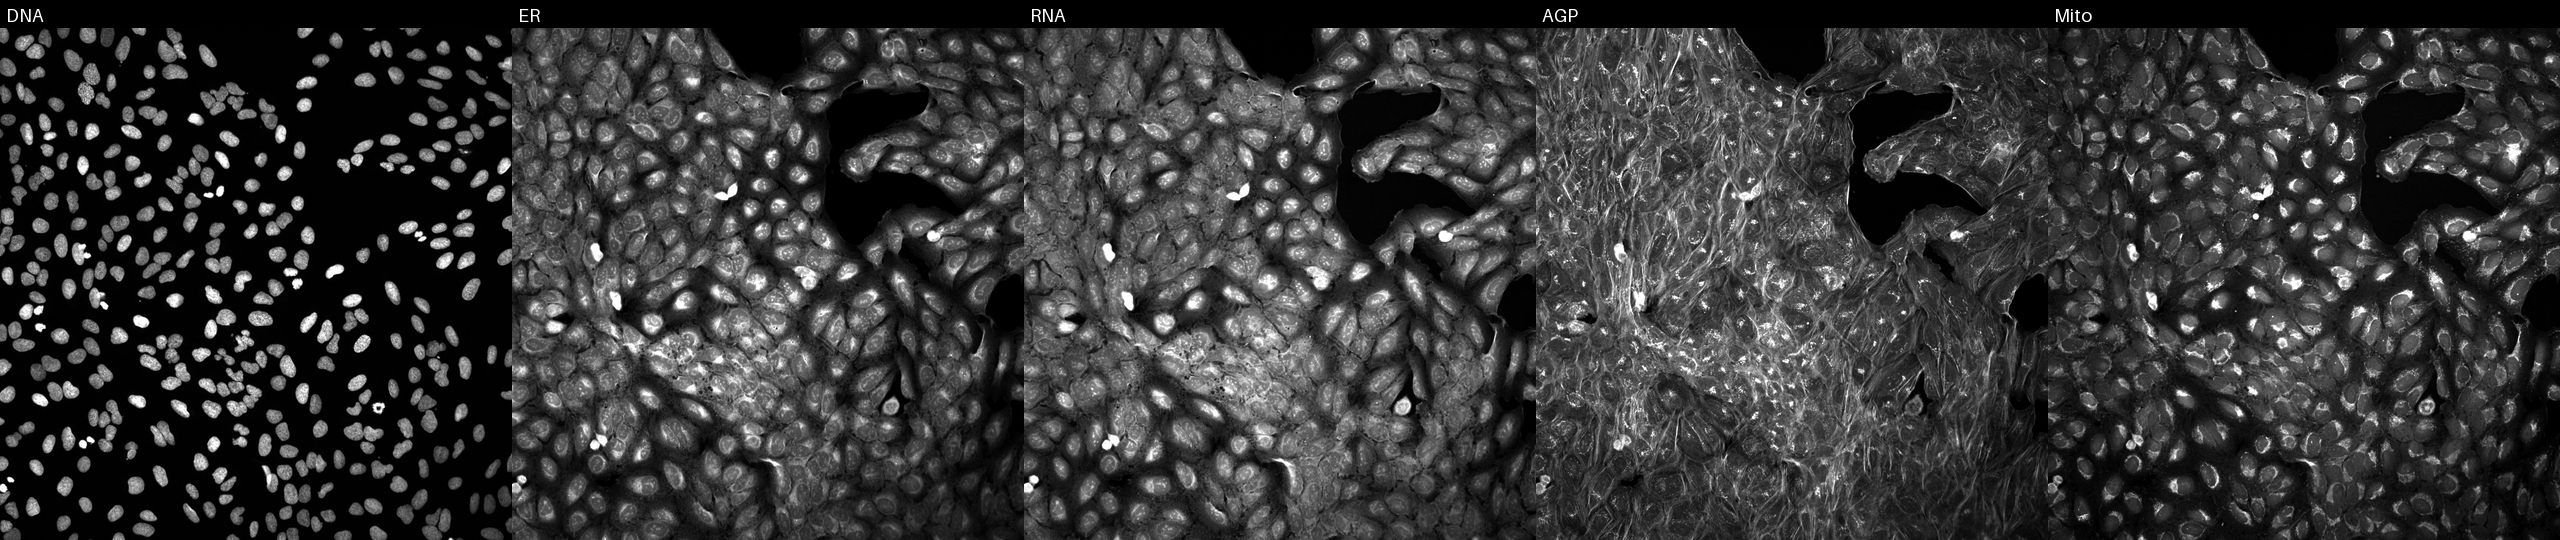
High-content fluorescence microscopy (Cell Painting). Cell line: U2OS. Perturbation: exposed to DMSO alone as a negative control (JUMP id JCP2022_033924). Panels show, left to right, DNA (nuclei); ER (endoplasmic reticulum); RNA (nucleoli and cytoplasmic RNA); AGP (actin cytoskeleton, Golgi, and plasma membrane); Mito (mitochondria). Source 5, plate ACPJUM051, well K24.